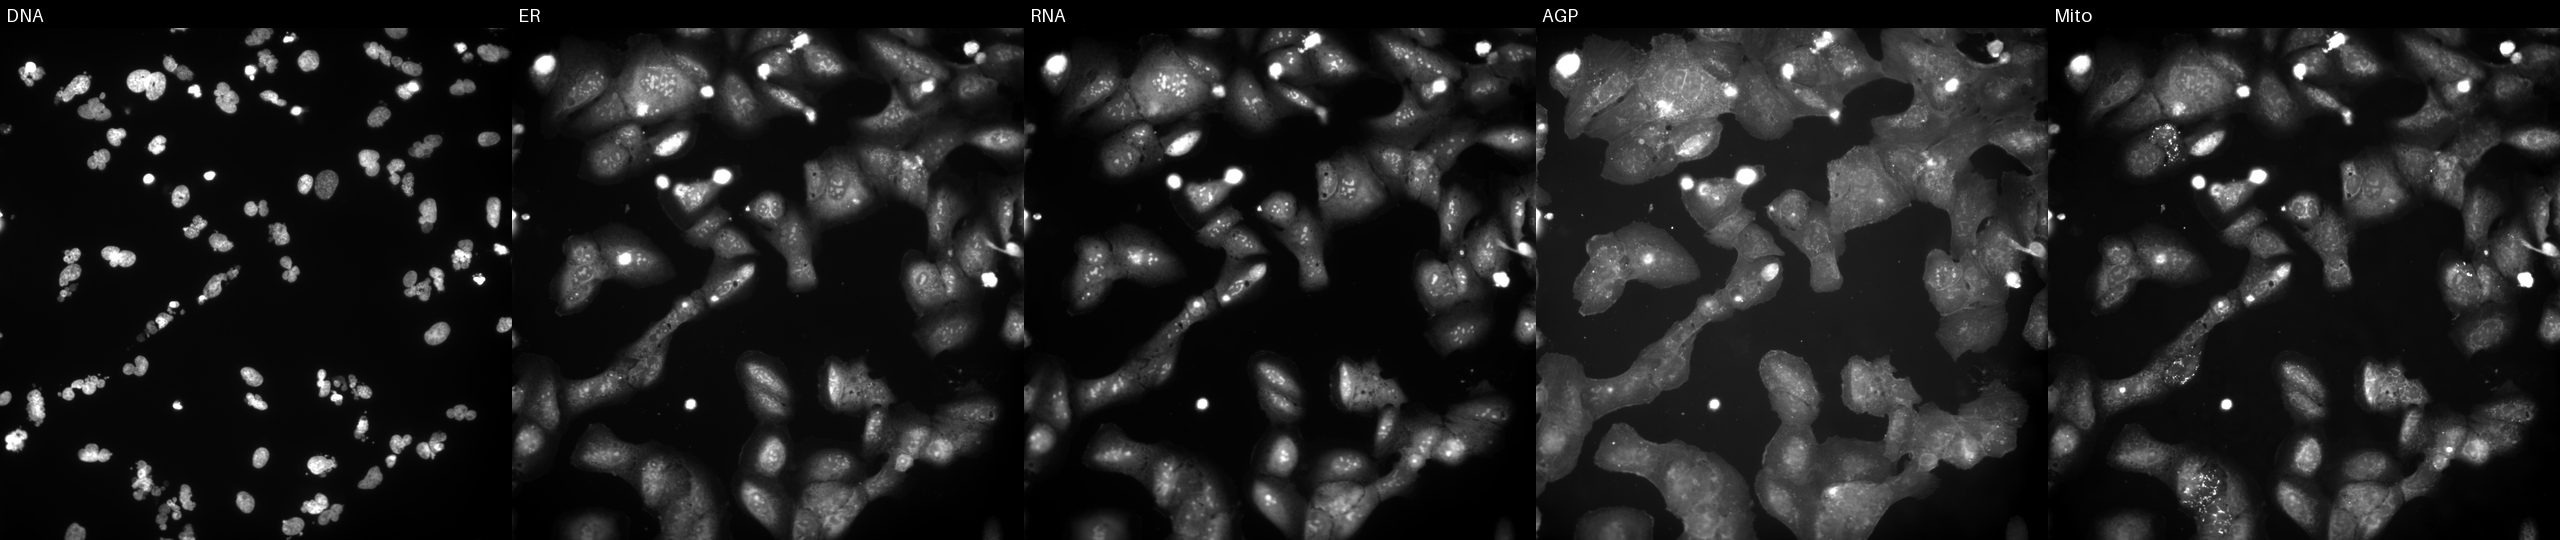
Five-channel Cell Painting image of U2OS cells perturbed with a small-molecule compound (InChIKey ZQTJAZIGGSUPPJ-UHFFFAOYSA-N). Channels (left→right): DNA, ER, RNA, AGP, and Mito. Source 9, plate GR00003381, well W17.